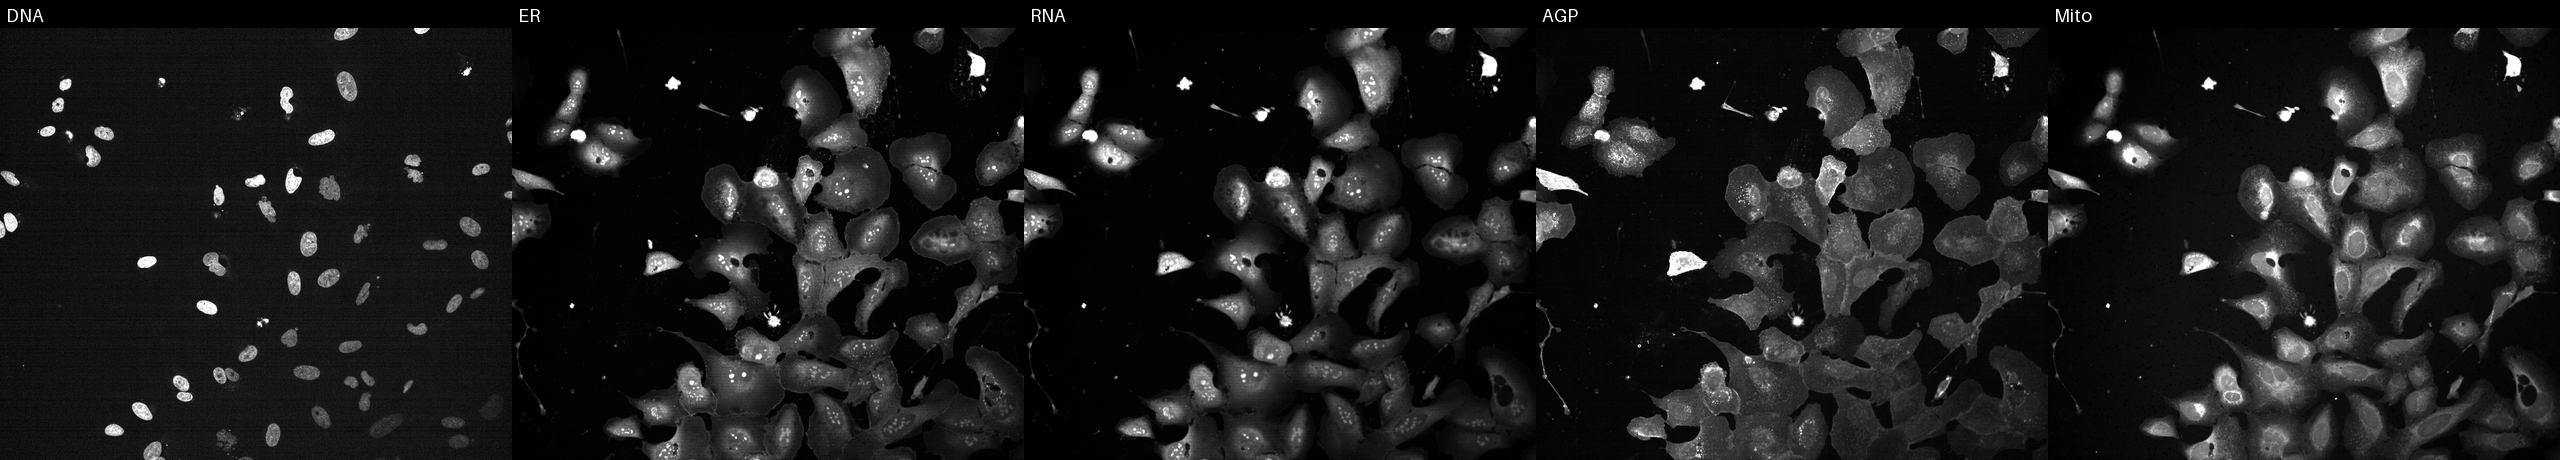
High-content fluorescence microscopy (Cell Painting). Cell line: U2OS. Perturbation: with RRM2 knocked out by CRISPR (JUMP id JCP2022_806130). Channels (left→right): DNA (nuclei); ER (endoplasmic reticulum); RNA (nucleoli and cytoplasmic RNA); AGP (actin cytoskeleton, Golgi, and plasma membrane); Mito (mitochondria). Source 13, plate CP-CC9-R1-02, well M20.